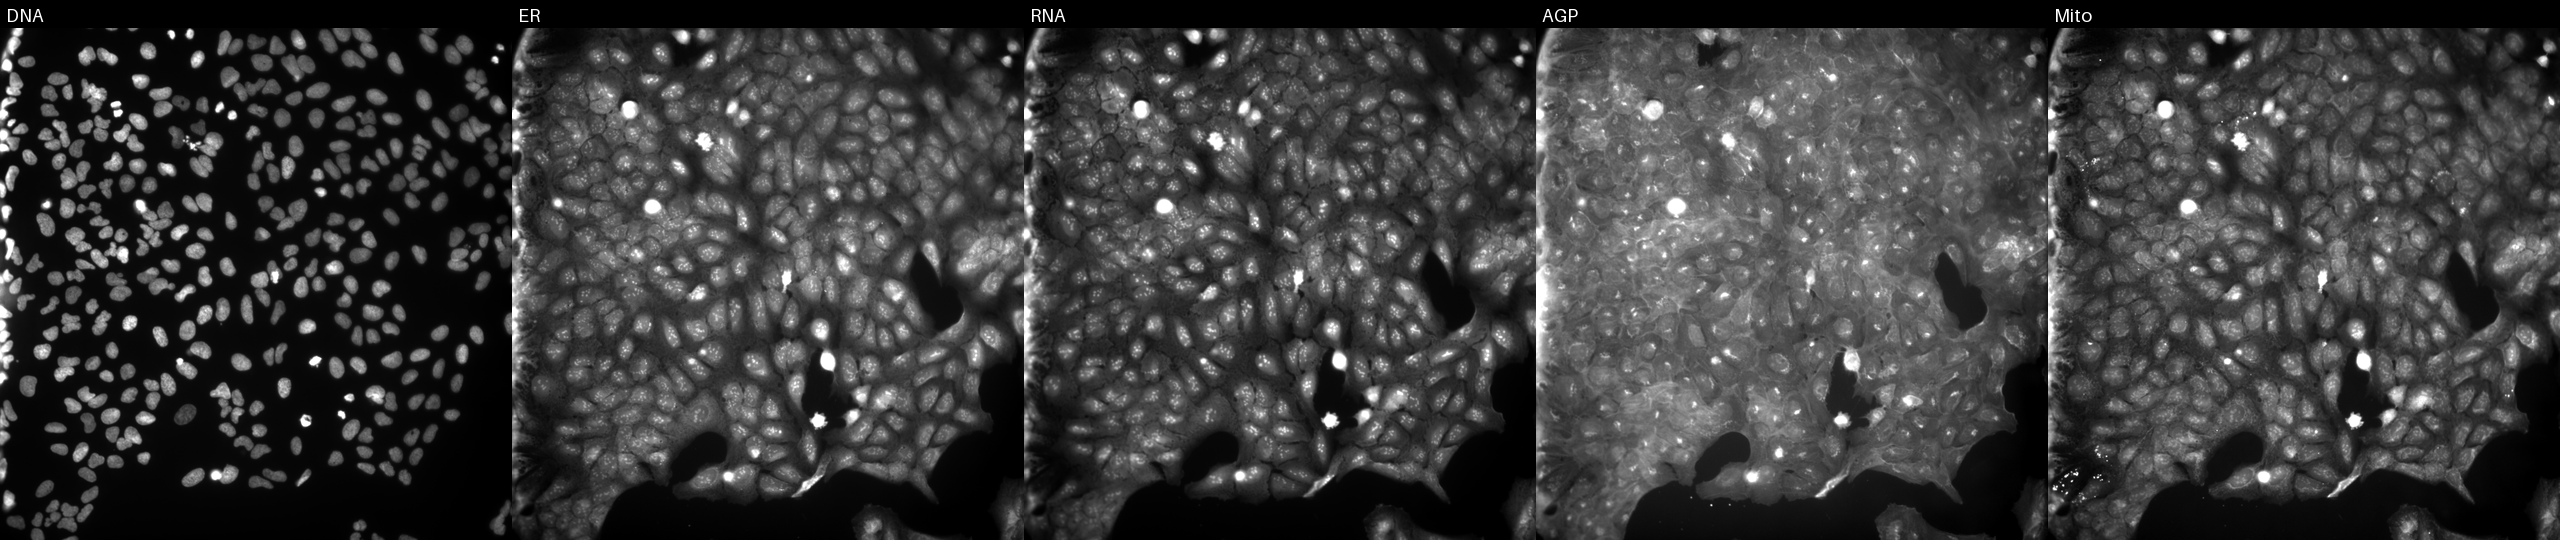
JUMP Cell Painting — COMPOUND plate. U2OS cells perturbed with a small-molecule compound (InChIKey LLQPZCHFHWGXRG-UHFFFAOYSA-N) [SMILES: S=C(Nc1ccc(N2CCOCC2)cc1)Nc1ccc2snnc2c1] (JUMP id JCP2022_050220). The five panels, left to right, show DNA (nuclei); ER (endoplasmic reticulum); RNA (nucleoli and cytoplasmic RNA); AGP (actin cytoskeleton, Golgi, and plasma membrane); Mito (mitochondria).